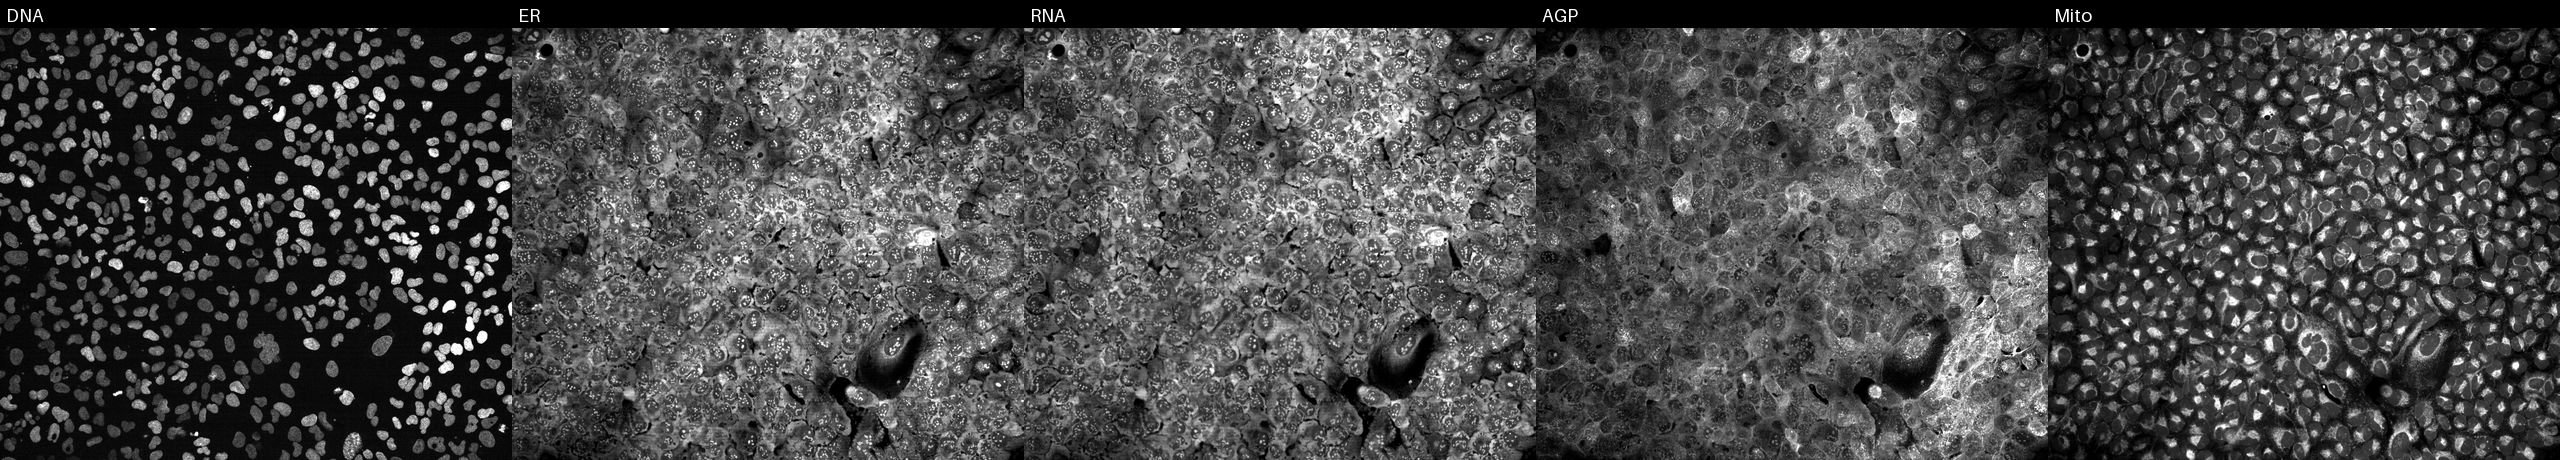
JUMP Cell Painting — CRISPR plate. U2OS cells following CRISPR knockout of RAMP2. The five panels, left to right, show Hoechst 33342, concanavalin A, SYTO 14, phalloidin and WGA, MitoTracker. Source 13, plate CP-CC9-R4-04, well L06.